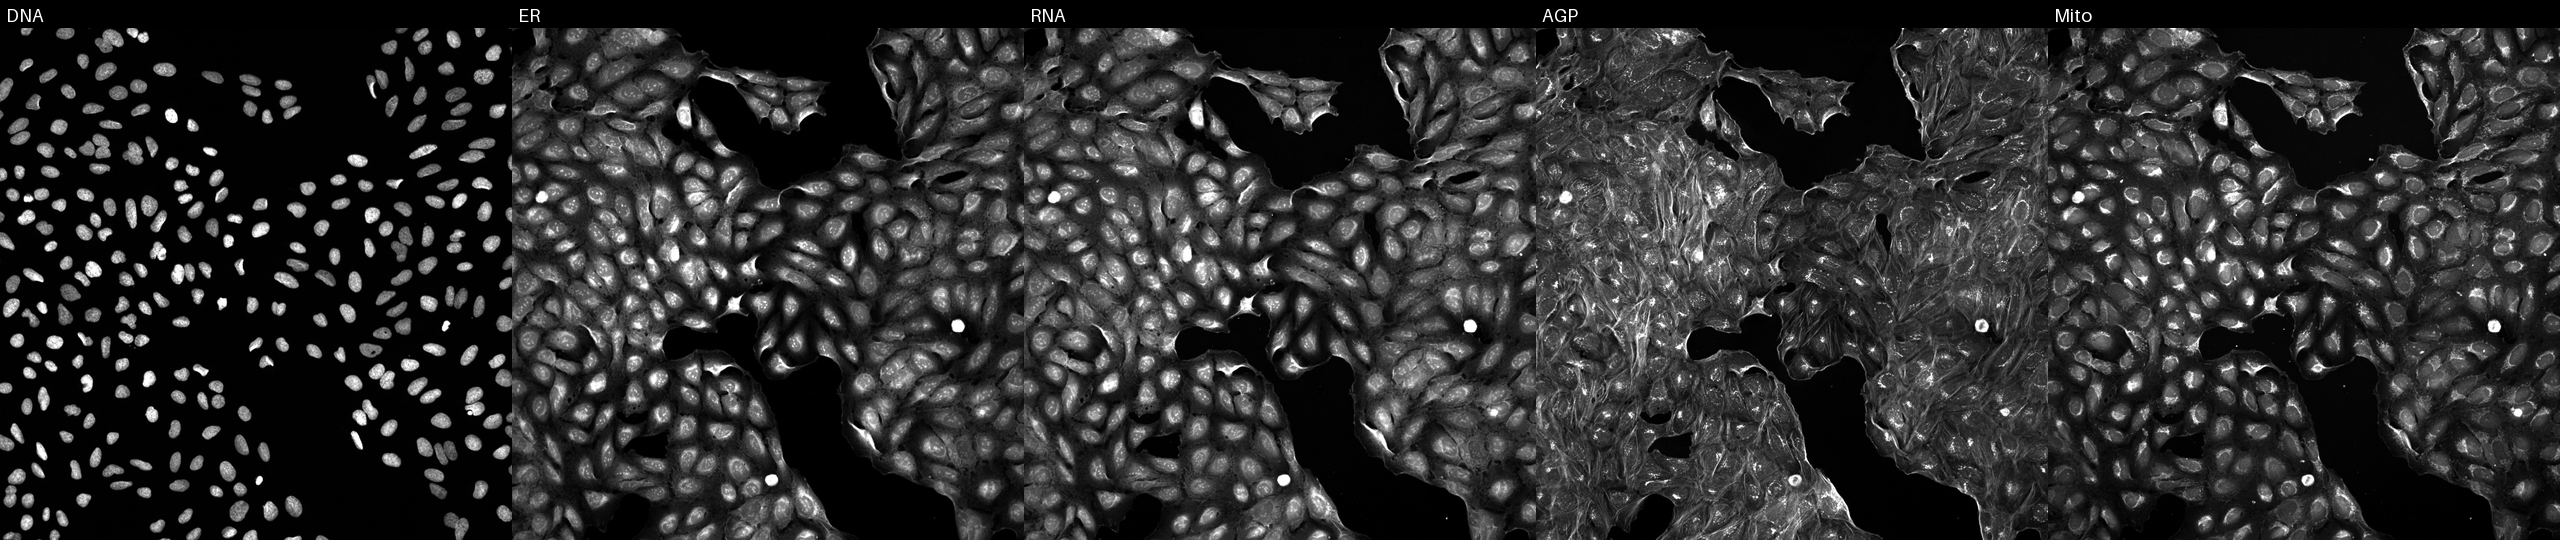
Five-channel Cell Painting image of U2OS cells exposed to DMSO alone as a negative control (JUMP id JCP2022_033924). From left to right: DNA, ER, RNA, AGP, and Mito.